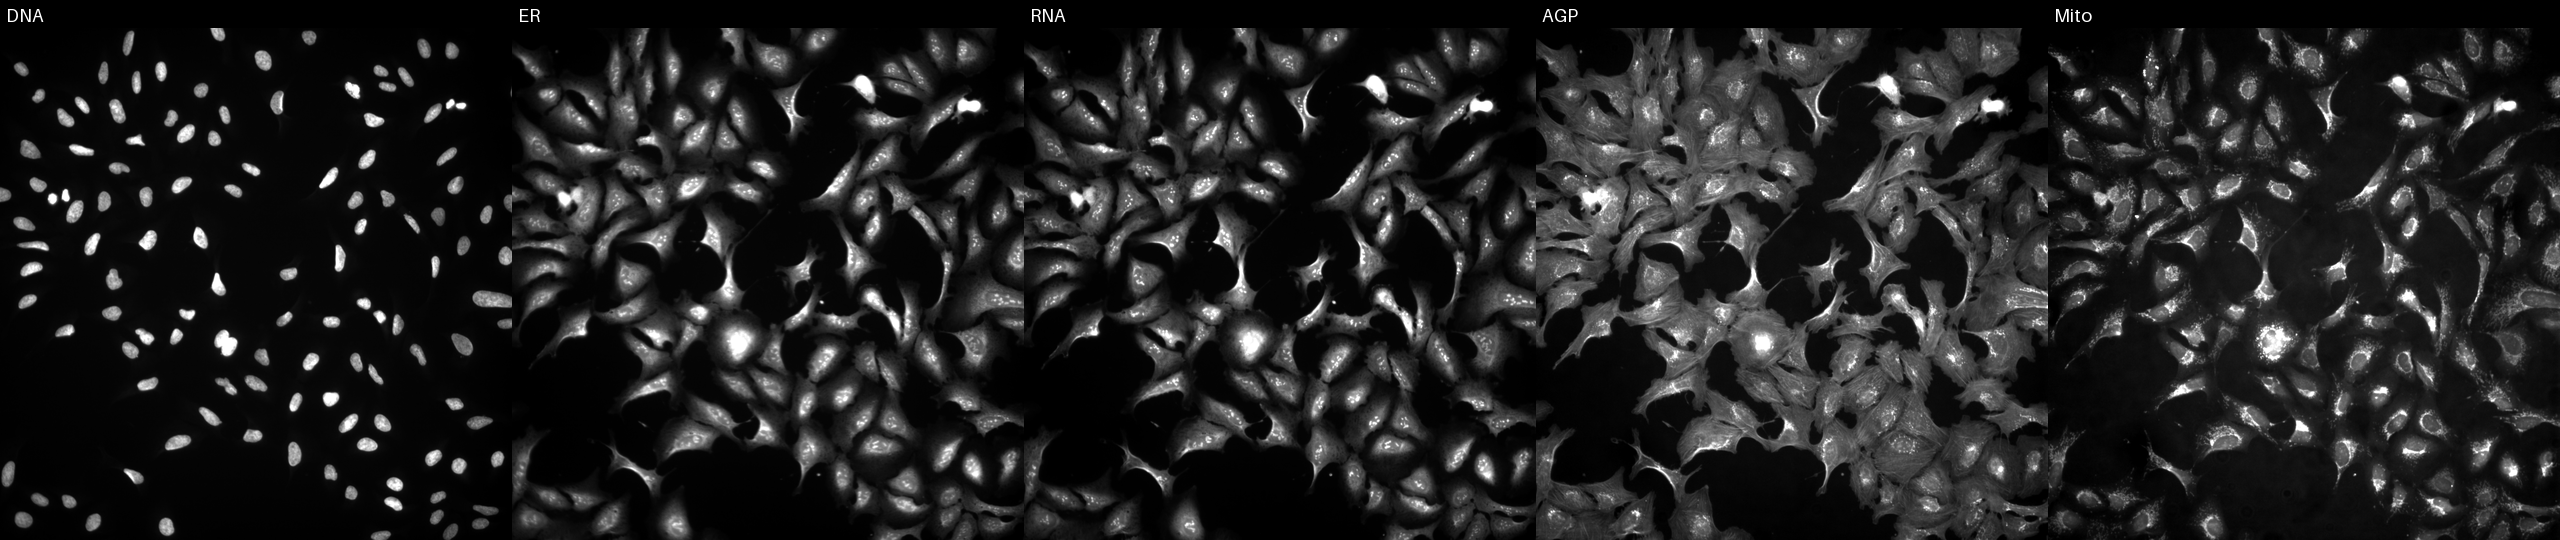
High-content fluorescence microscopy (Cell Painting). Cell line: U2OS. Perturbation: transduced with an ORF construct for H4C9 (JUMP id JCP2022_906745). From left to right: Hoechst 33342, concanavalin A, SYTO 14, phalloidin and WGA, MitoTracker.